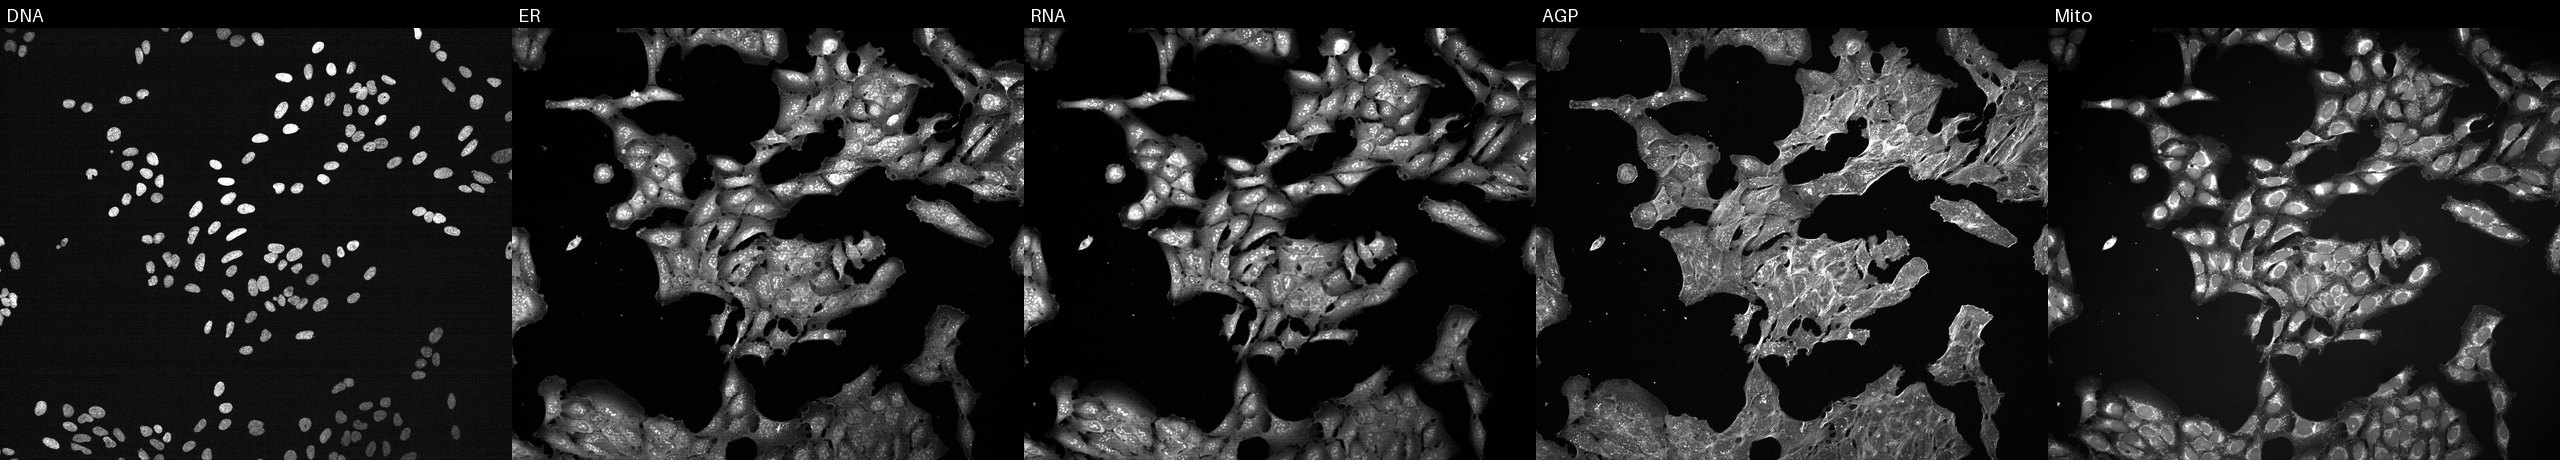
This image strip shows the five Cell Painting channels for a single field of U2OS cells exposed to a small-molecule compound (InChIKey IKENVDNFQMCRTR-UHFFFAOYSA-N). Panels show, left to right, DNA (nuclei); ER (endoplasmic reticulum); RNA (nucleoli and cytoplasmic RNA); AGP (actin cytoskeleton, Golgi, and plasma membrane); Mito (mitochondria).